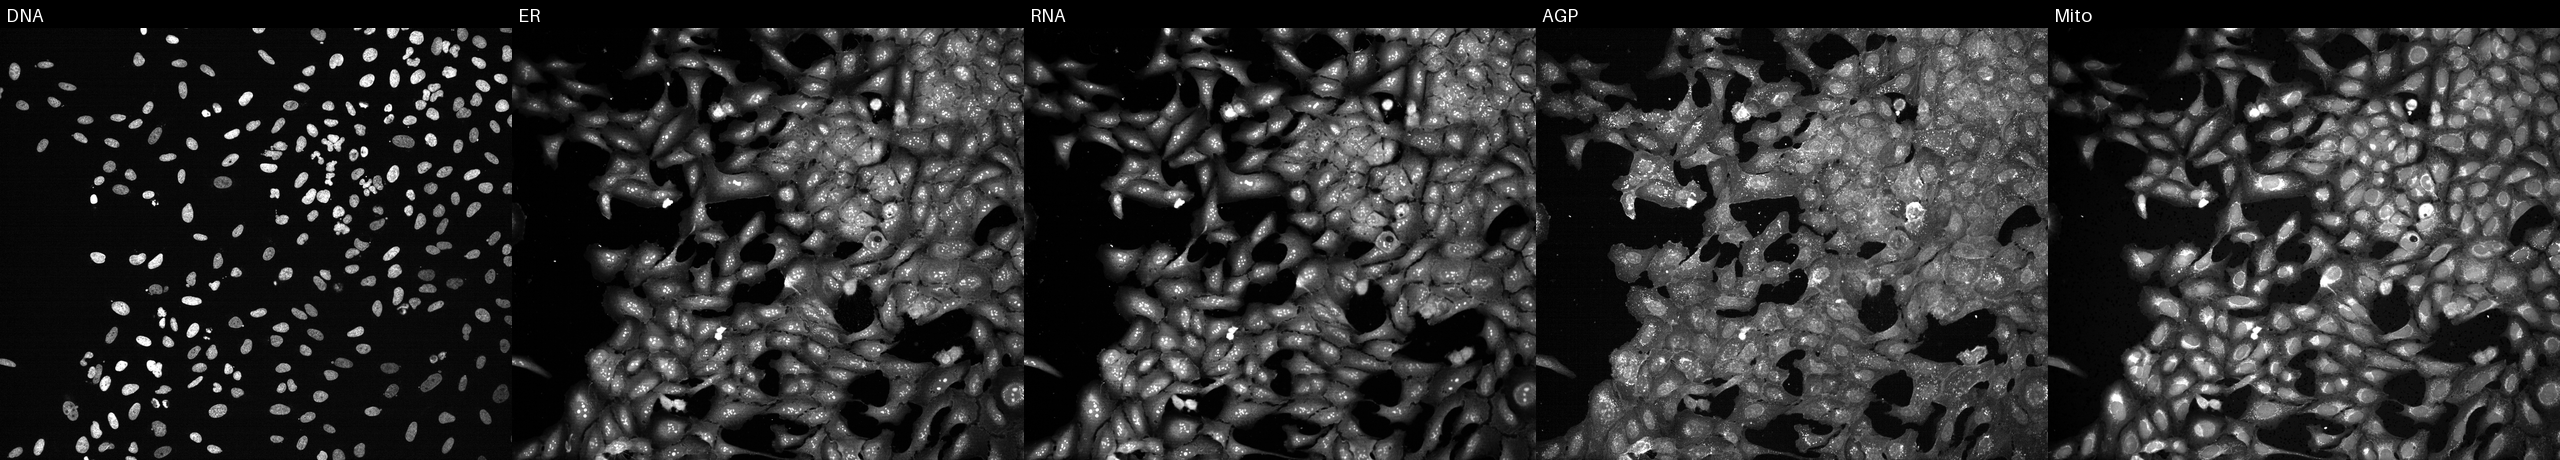
High-content fluorescence microscopy (Cell Painting). Cell line: U2OS. Perturbation: CRISPR-edited to disrupt S100A6 (JUMP id JCP2022_806160). Panels show, left to right, Hoechst 33342, concanavalin A, SYTO 14, phalloidin and WGA, MitoTracker.